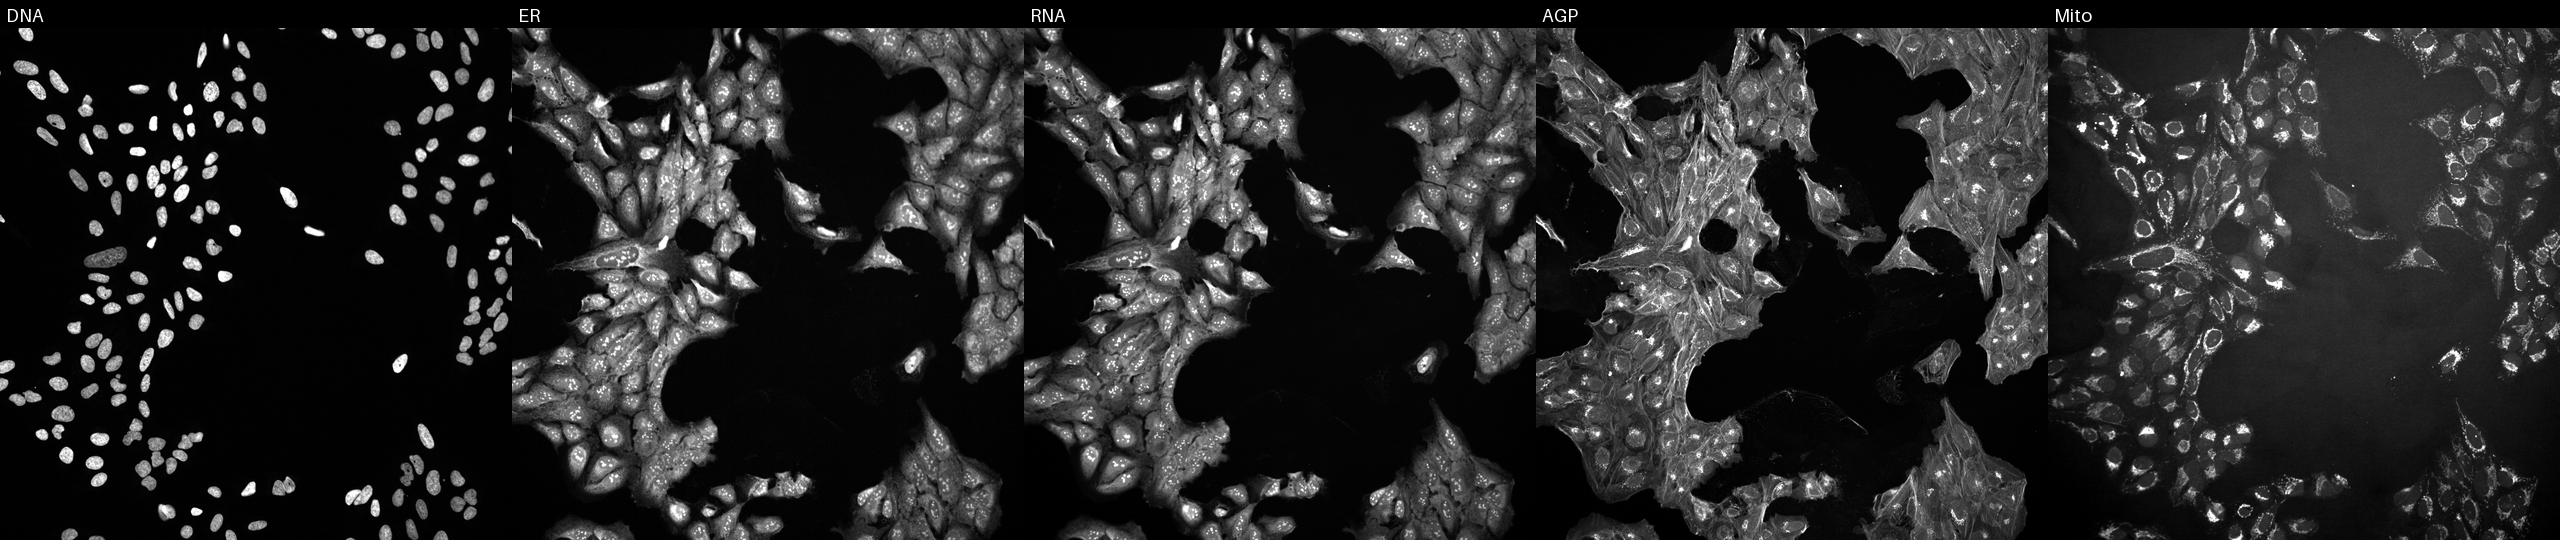
High-content fluorescence microscopy (Cell Painting). Cell line: U2OS. Perturbation: exposed to a small-molecule compound (JUMP id JCP2022_022730). From left to right: DNA, ER, RNA, AGP, and Mito.